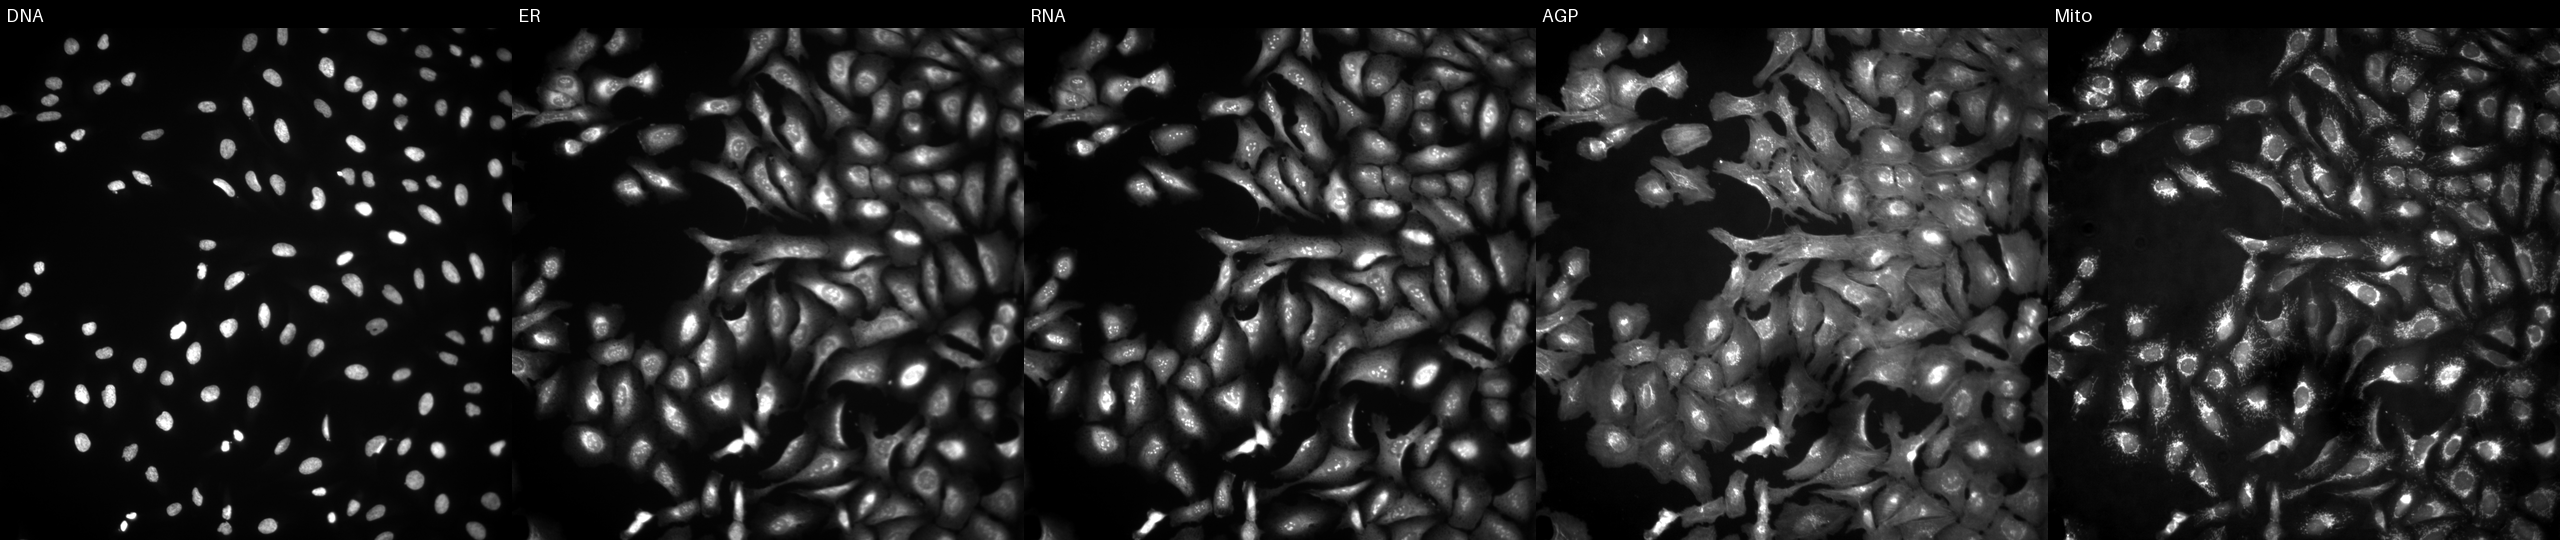
Five-channel Cell Painting image of U2OS cells transduced with an ORF construct for SYCE3. The five panels, left to right, show DNA (nuclei); ER (endoplasmic reticulum); RNA (nucleoli and cytoplasmic RNA); AGP (actin cytoskeleton, Golgi, and plasma membrane); Mito (mitochondria). Source 4, plate BR00124790, well M22.